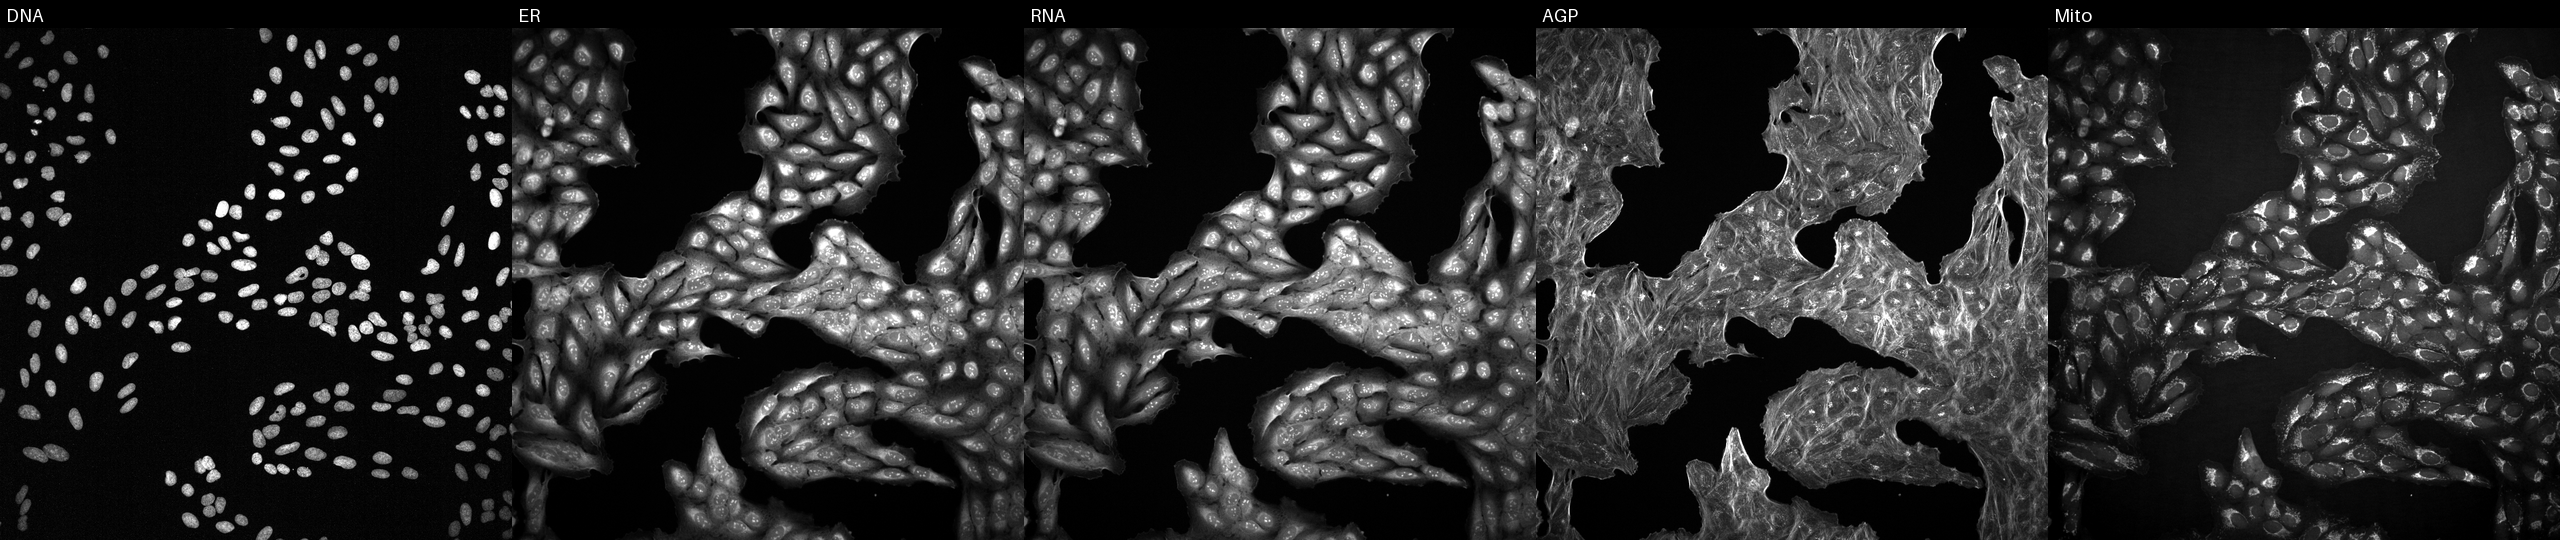
U2OS cells, Cell Painting assay, exposed to DMSO alone as a negative control (JUMP id JCP2022_033924). Panels show, left to right, DNA, ER, RNA, AGP, and Mito. Each panel is percentile-stretched 16-bit fluorescence.